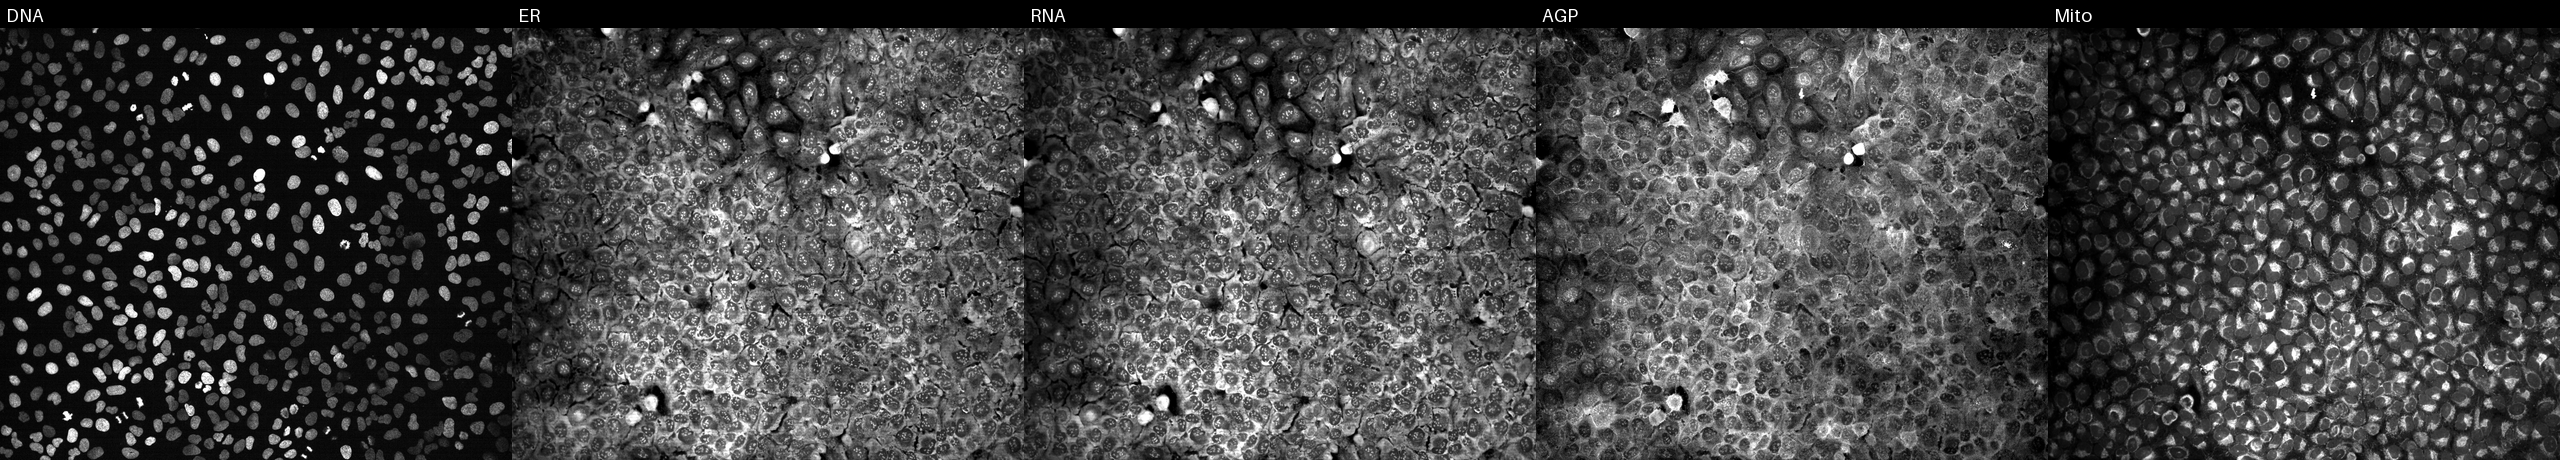
JUMP Cell Painting — CRISPR plate. U2OS cells with no CRISPR guide (negative control). Panels show, left to right, DNA (nuclei); ER (endoplasmic reticulum); RNA (nucleoli and cytoplasmic RNA); AGP (actin cytoskeleton, Golgi, and plasma membrane); Mito (mitochondria). Source 13, plate CP-CC9-R3-02, well D23.